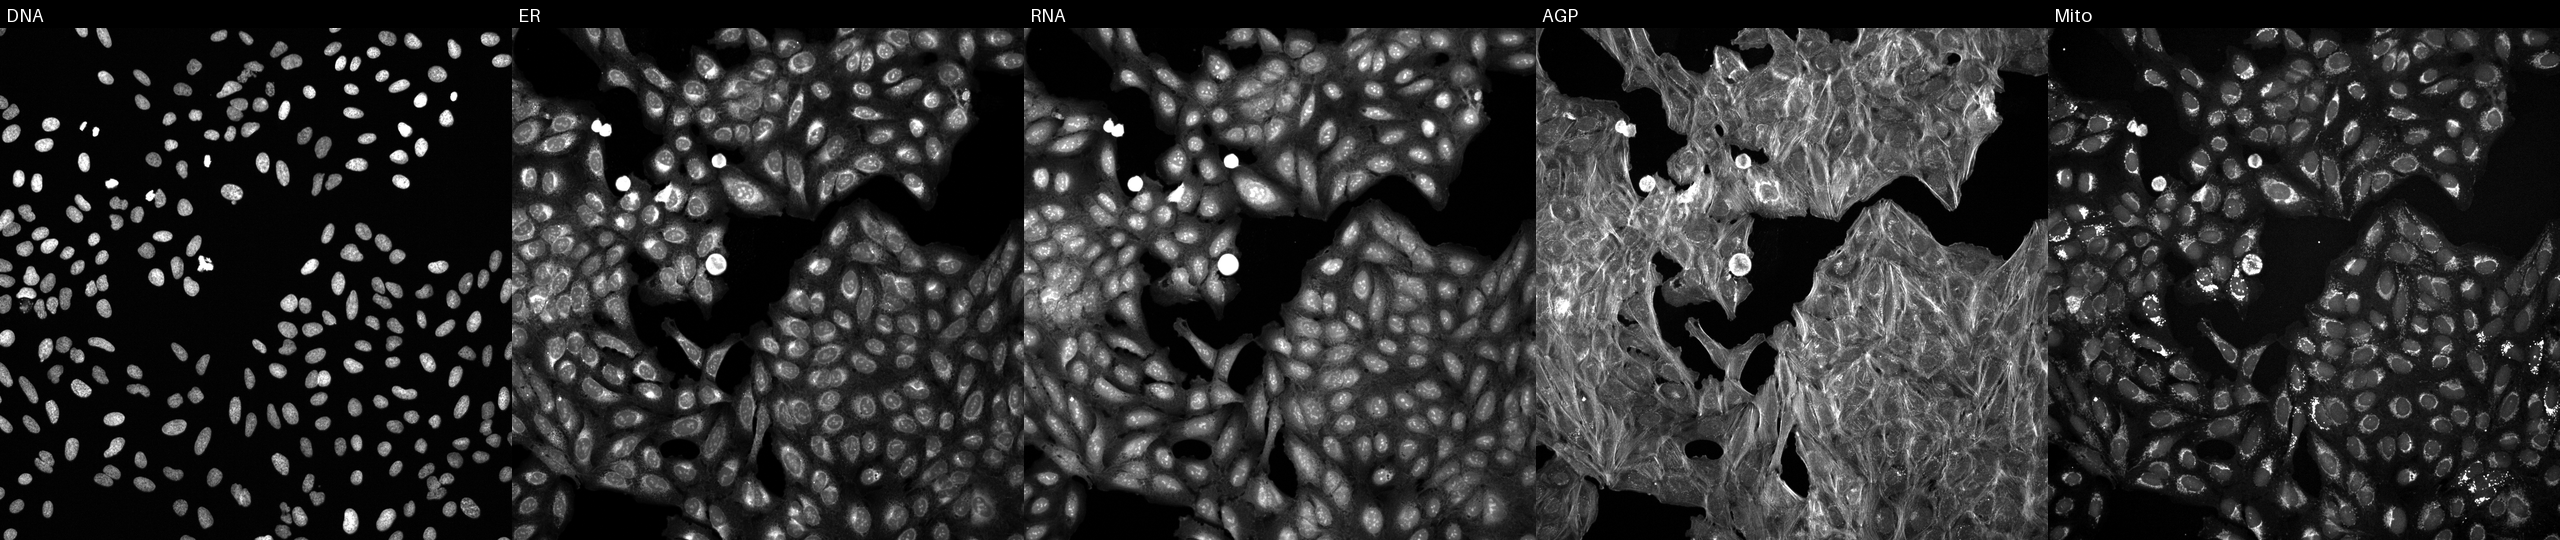
JUMP Cell Painting — COMPOUND plate. U2OS cells exposed to a small-molecule compound (InChIKey CZFONVDTAFIPCU-UHFFFAOYSA-N) (JUMP id JCP2022_014415). Panels show, left to right, DNA, ER, RNA, AGP, and Mito.